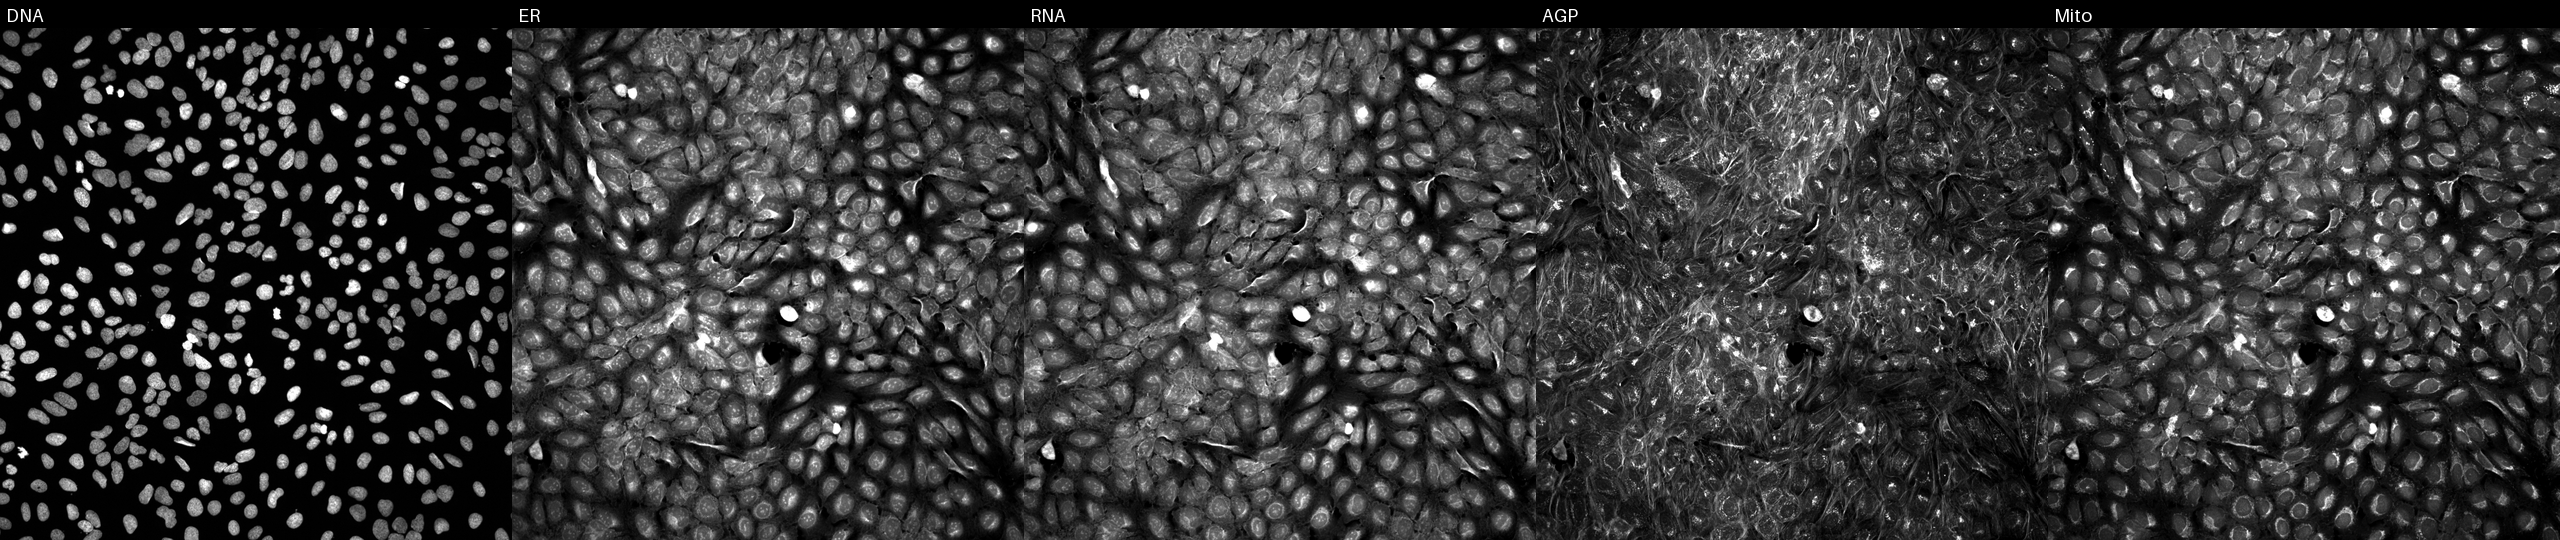
High-content fluorescence microscopy (Cell Painting). Cell line: U2OS. Perturbation: perturbed with a small-molecule compound (InChIKey KIZJUFIRUUPFRW-UHFFFAOYSA-N) [SMILES: COCCOc1ccc(CN2CCOCC23CCC3)cc1]. From left to right: DNA, ER, RNA, AGP, and Mito.